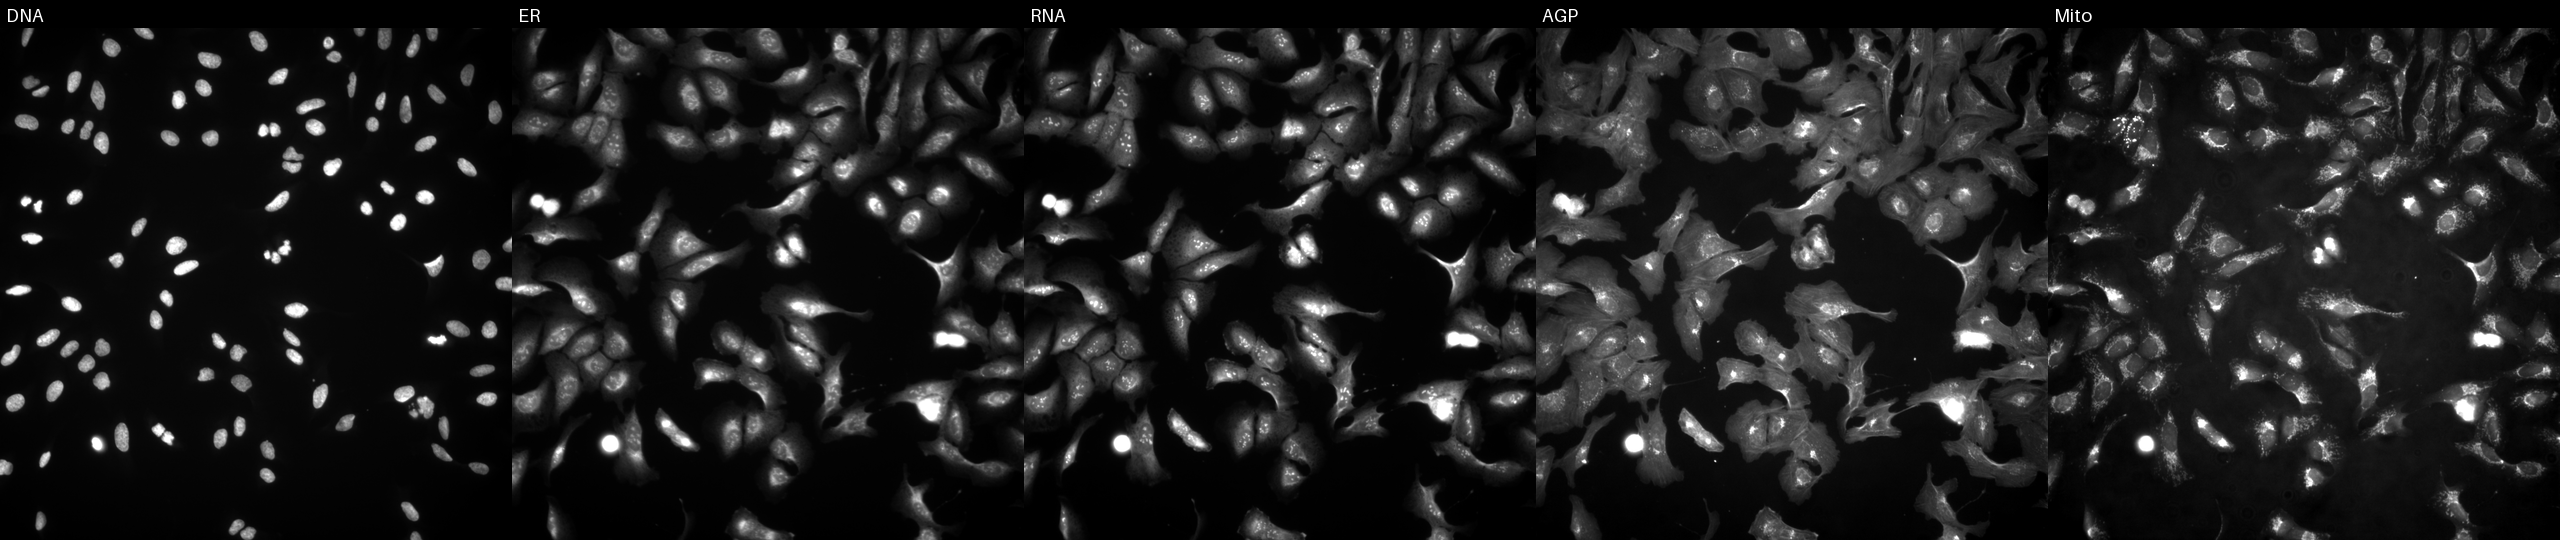
JUMP Cell Painting — ORF plate. U2OS cells with ODR4 overexpressed (ORF) (JUMP id JCP2022_911301). Channels (left→right): Hoechst 33342, concanavalin A, SYTO 14, phalloidin and WGA, MitoTracker. Source 4, plate BR00123509, well M09.